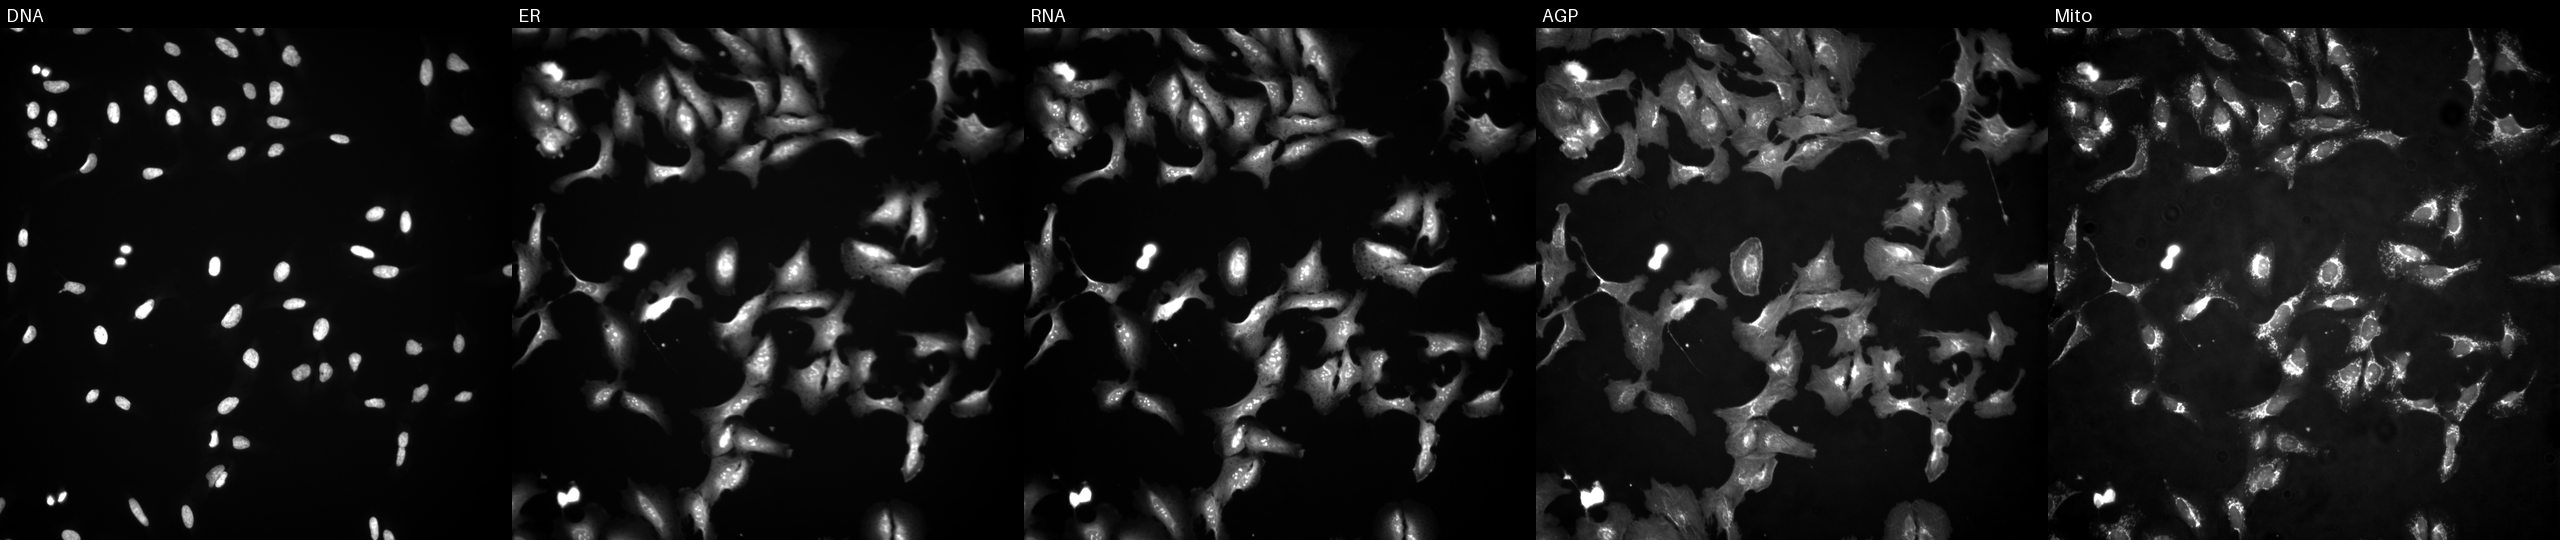
This image strip shows the five Cell Painting channels for a single field of U2OS cells expressing eGFP (ORF positive control) (JUMP id JCP2022_915132). Channels (left→right): Hoechst 33342, concanavalin A, SYTO 14, phalloidin and WGA, MitoTracker. Source 4, plate BR00117035, well P20.